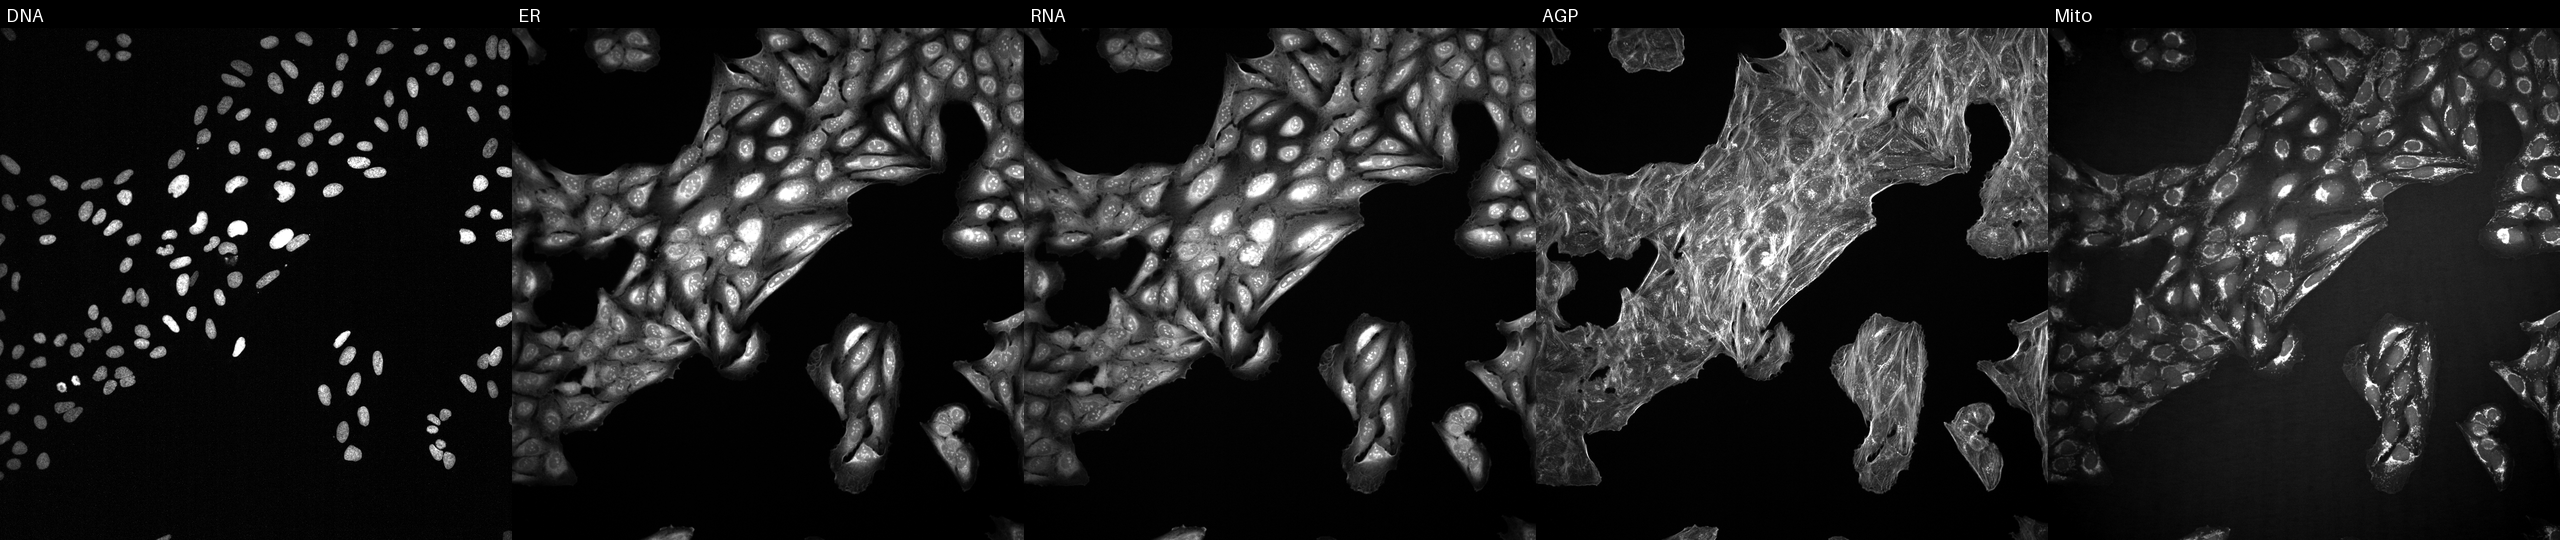
JUMP Cell Painting — COMPOUND plate. U2OS cells treated with quinidine (positive-control compound). The five panels, left to right, show DNA (nuclei); ER (endoplasmic reticulum); RNA (nucleoli and cytoplasmic RNA); AGP (actin cytoskeleton, Golgi, and plasma membrane); Mito (mitochondria).